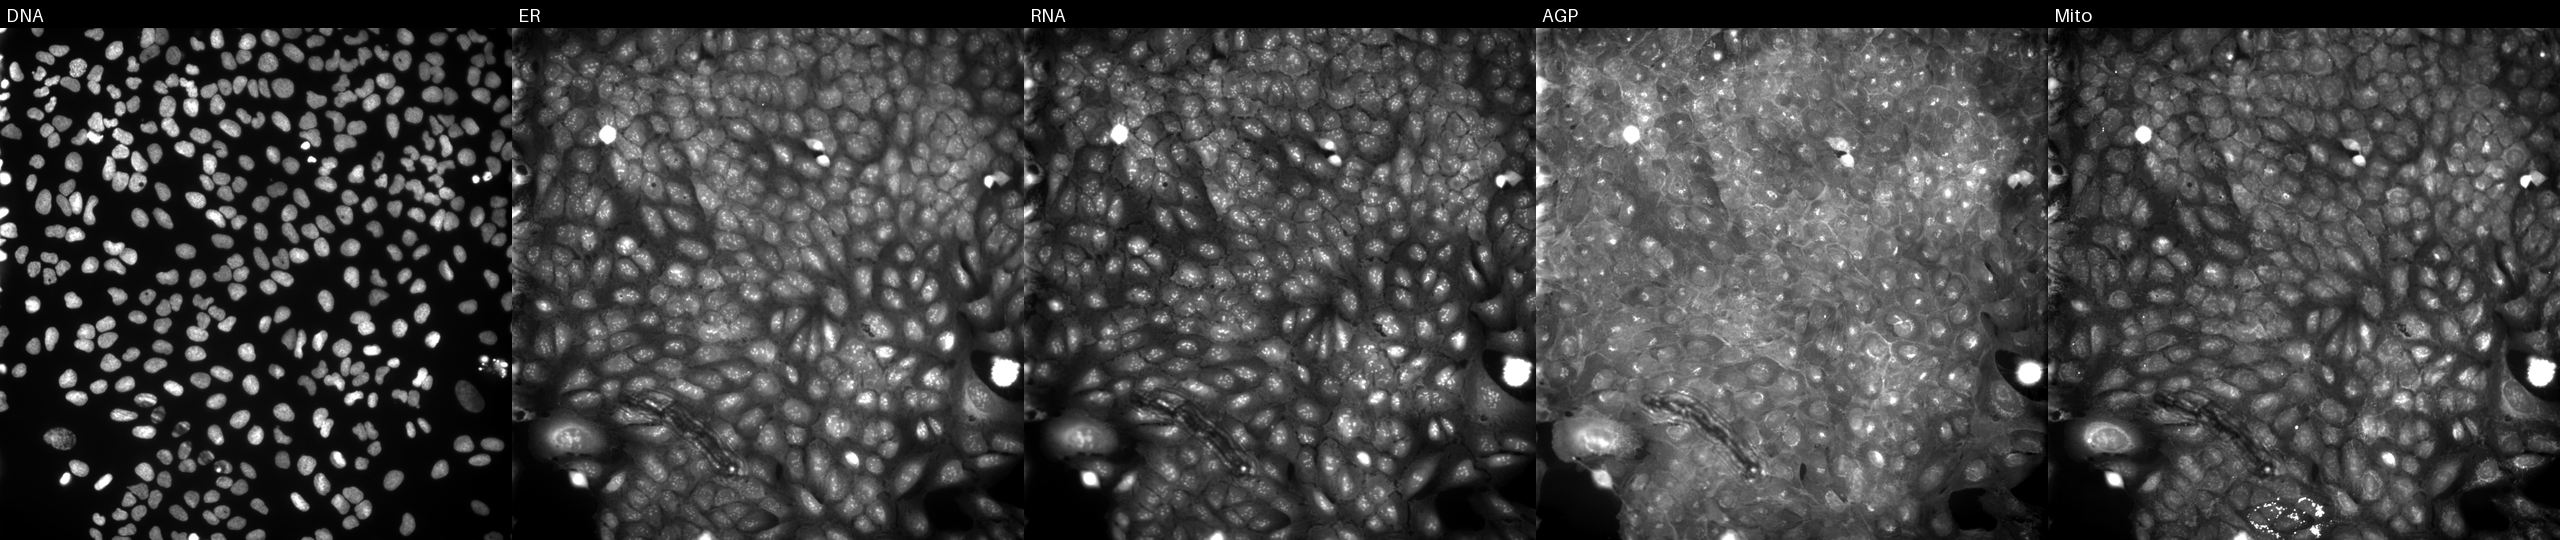
Five-channel Cell Painting image of U2OS cells treated with a small-molecule compound (InChIKey IEBHAPAYVLSFMG-UHFFFAOYSA-N). The five panels, left to right, show Hoechst 33342, concanavalin A, SYTO 14, phalloidin and WGA, MitoTracker. Source 9, plate GR00003382, well R17.